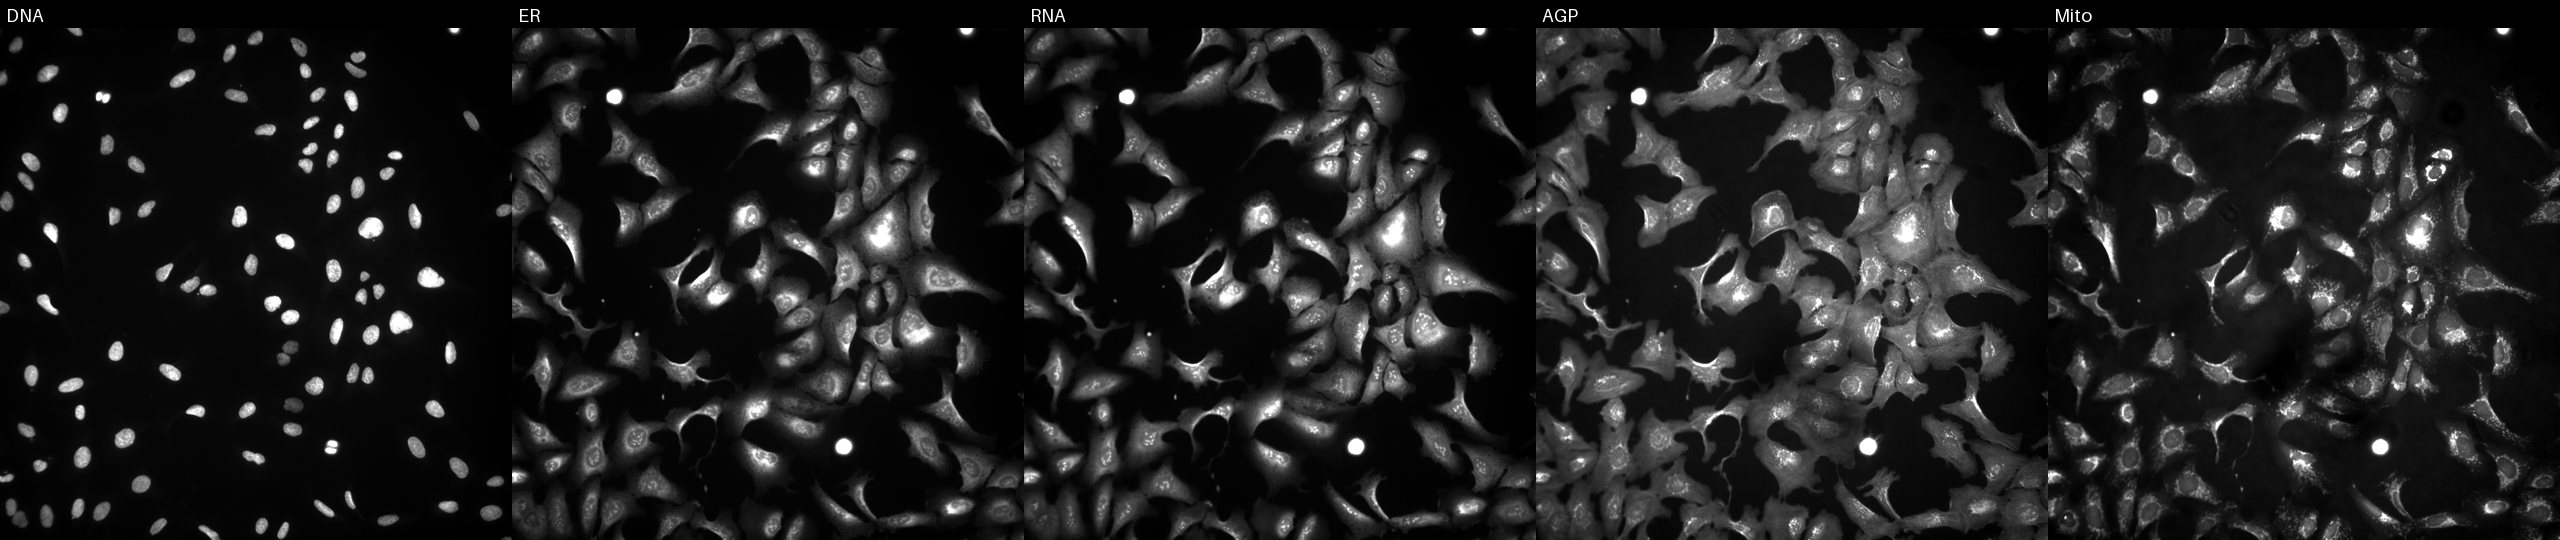
JUMP Cell Painting — ORF plate. U2OS cells overexpressing LGI3 via ORF transduction. From left to right: Hoechst 33342, concanavalin A, SYTO 14, phalloidin and WGA, MitoTracker.